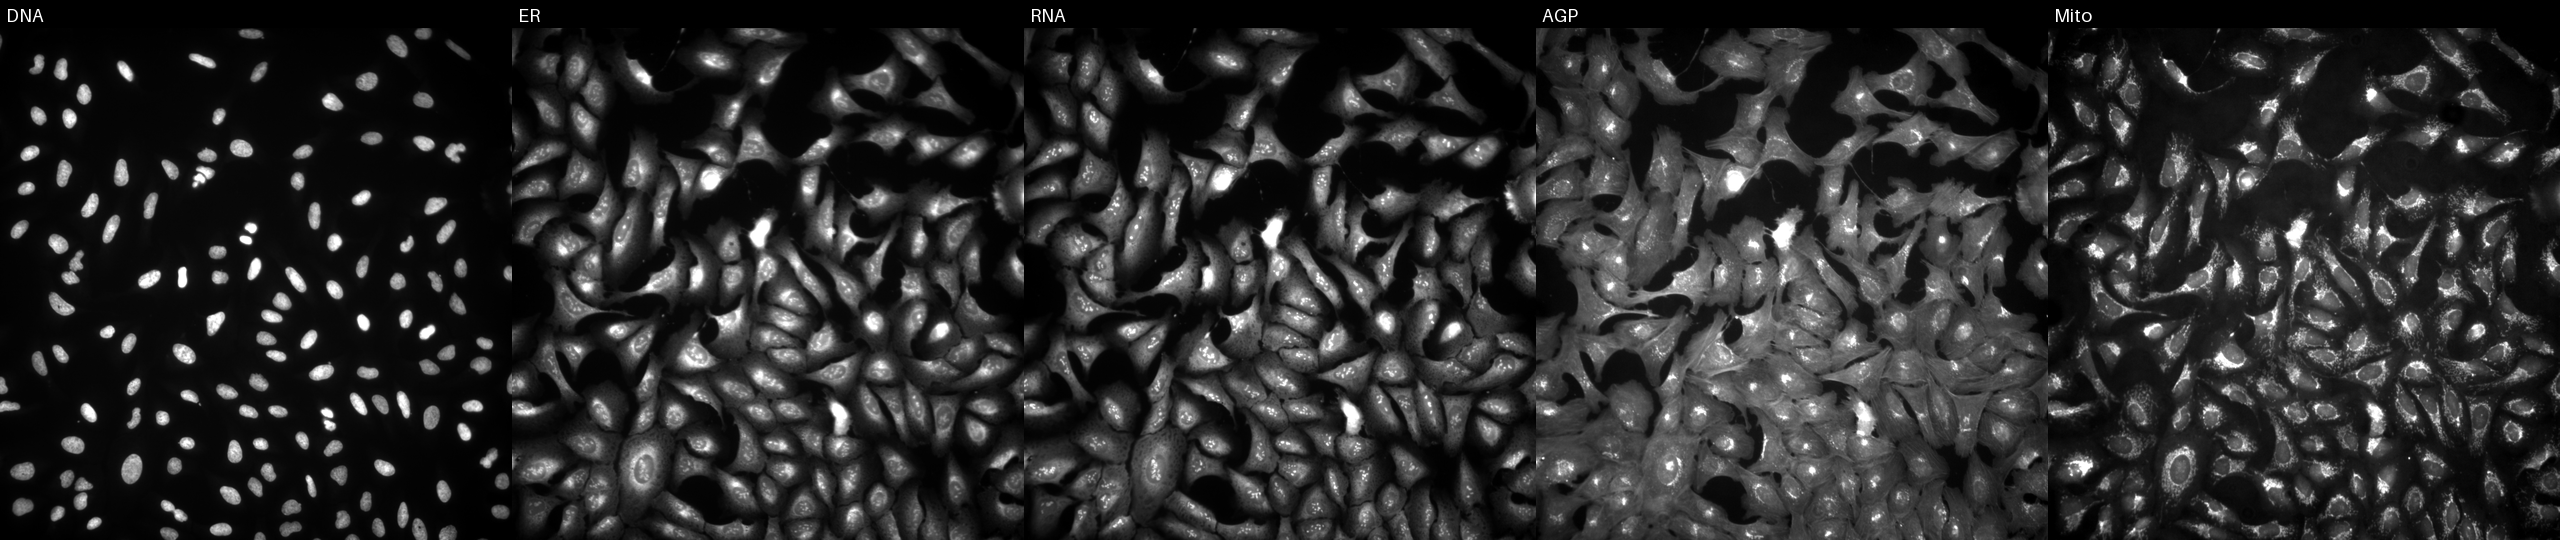
This image strip shows the five Cell Painting channels for a single field of U2OS cells with ODF3 overexpressed (ORF) (JUMP id JCP2022_904357). From left to right: DNA, ER, RNA, AGP, and Mito. Source 4, plate BR00123509, well C17.